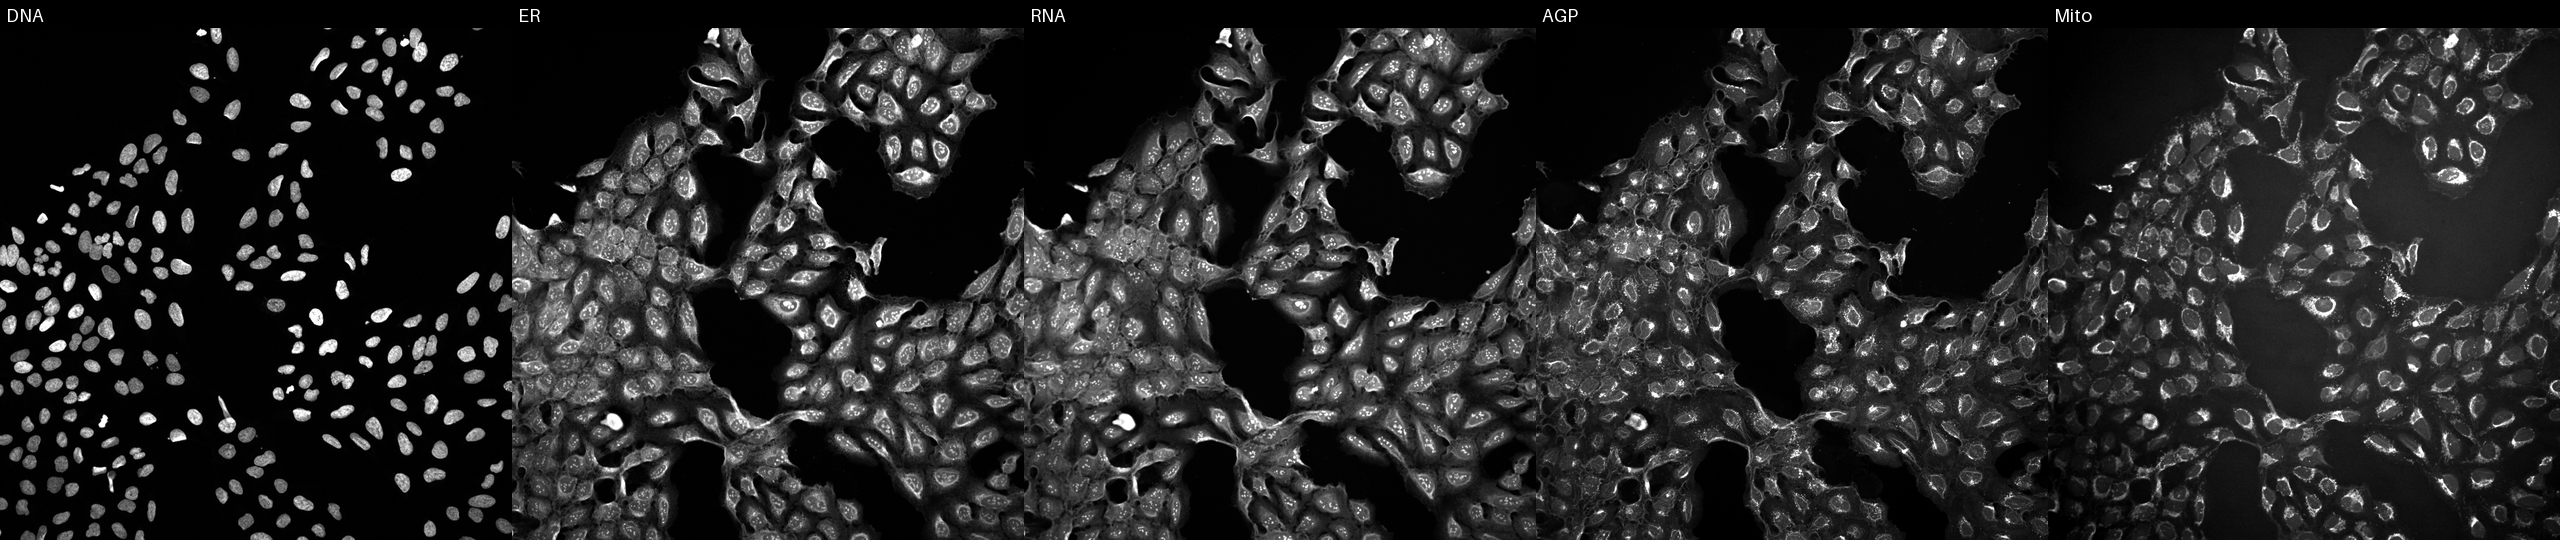
U2OS cells, Cell Painting assay, exposed to DMSO alone as a negative control (JUMP id JCP2022_033924). Panels show, left to right, DNA, ER, RNA, AGP, and Mito. Each panel is percentile-stretched 16-bit fluorescence.